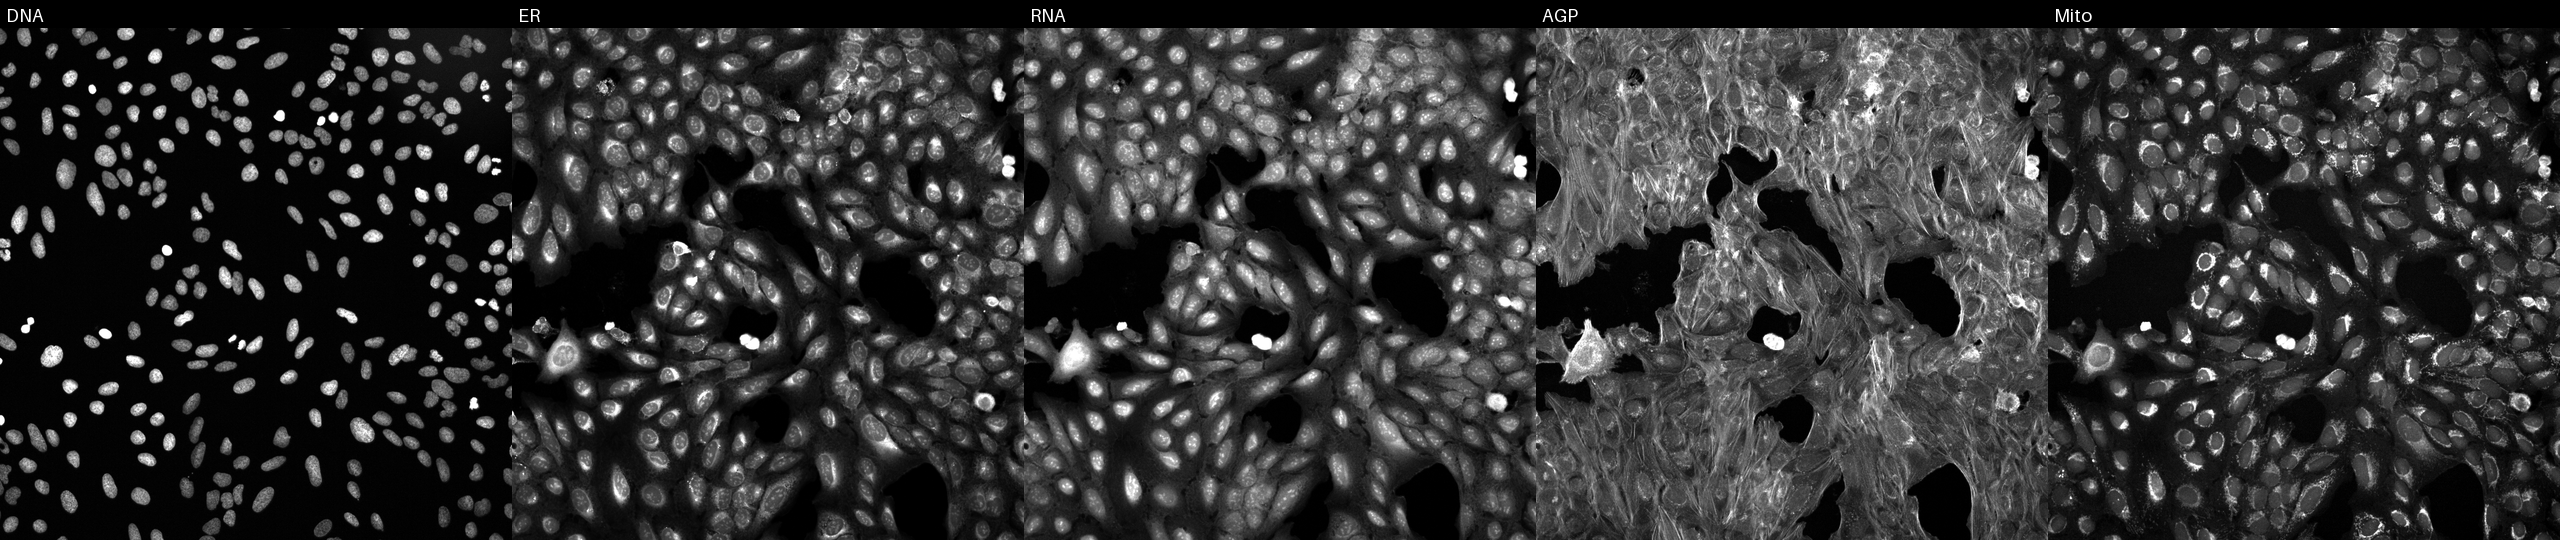
This image strip shows the five Cell Painting channels for a single field of U2OS cells treated with DMSO vehicle only (negative control). Channels (left→right): DNA (nuclei); ER (endoplasmic reticulum); RNA (nucleoli and cytoplasmic RNA); AGP (actin cytoskeleton, Golgi, and plasma membrane); Mito (mitochondria). Source 6, plate 110000294901, well K06.